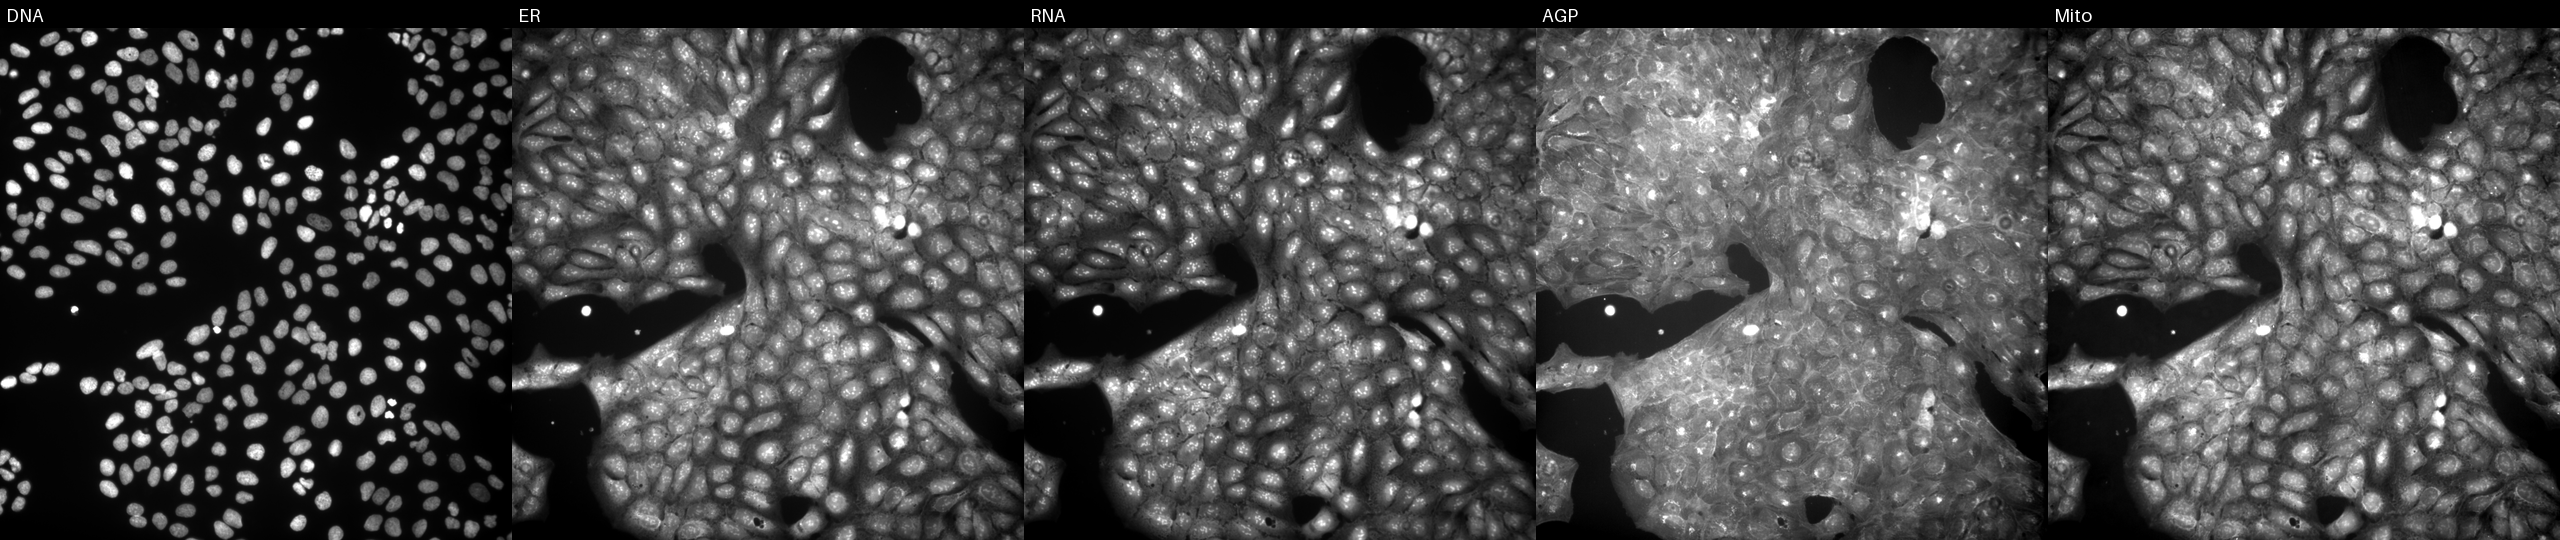
Five-channel Cell Painting image of U2OS cells exposed to a small-molecule compound (InChIKey PZLAZHLMSZCPEY-UHFFFAOYSA-N) (JUMP id JCP2022_071976). Panels show, left to right, Hoechst 33342, concanavalin A, SYTO 14, phalloidin and WGA, MitoTracker.